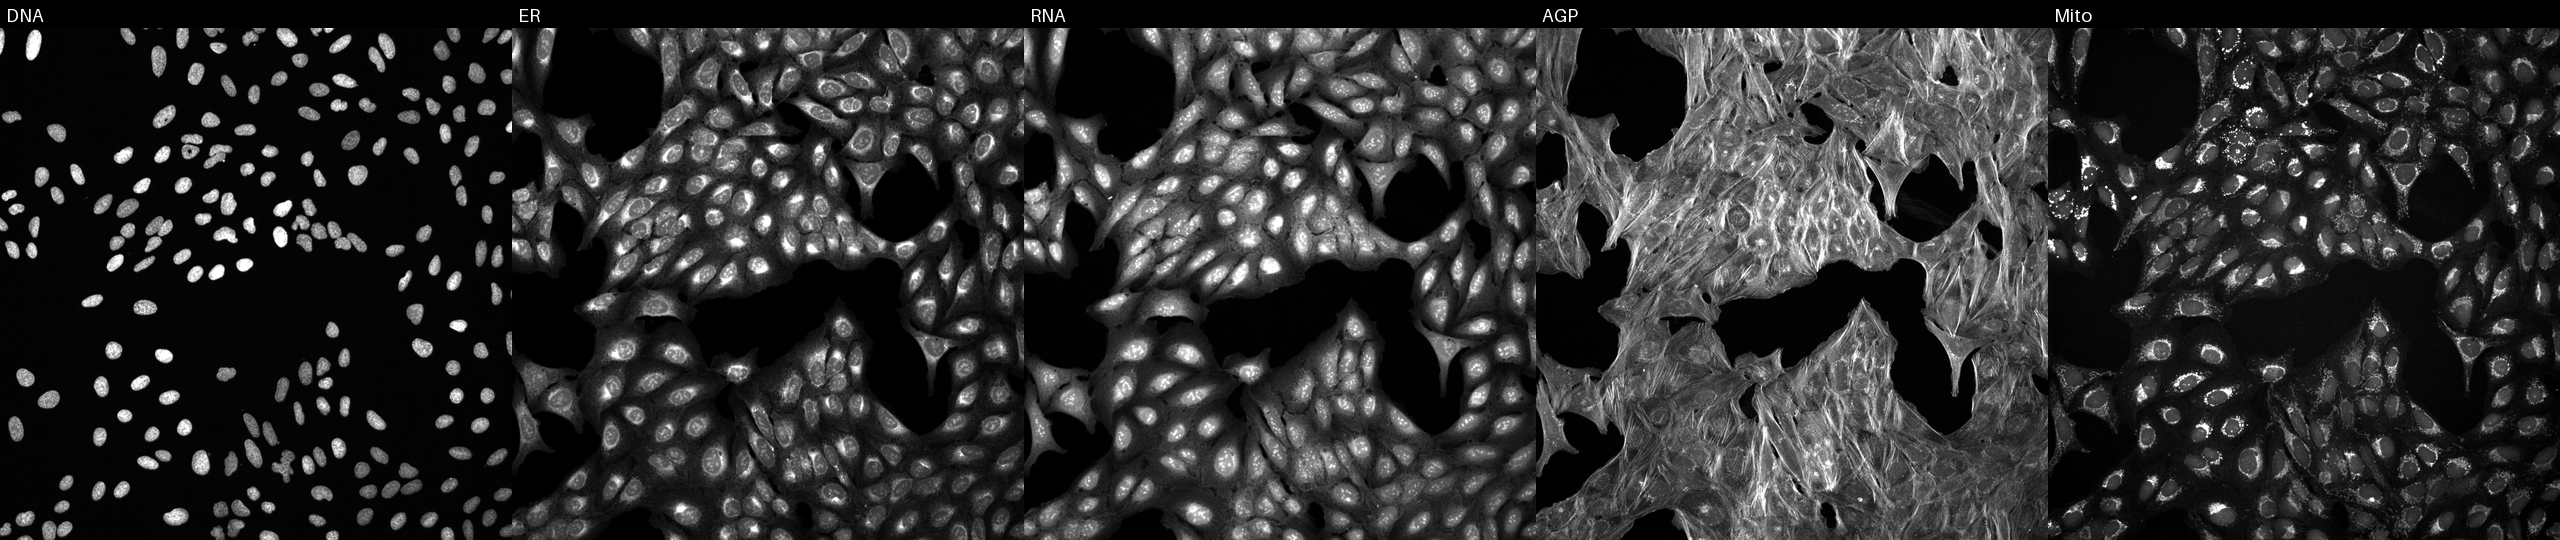
JUMP Cell Painting — COMPOUND plate. U2OS cells treated with a small-molecule compound (InChIKey JAMLEVSUIQSKLJ-UHFFFAOYSA-N) [SMILES: COc1ccc(CCNC(=O)c2cc(C)nc3onc(-c4ccc(F)cc4)c23)cc1OC] (JUMP id JCP2022_038514). Panels show, left to right, DNA, ER, RNA, AGP, and Mito.